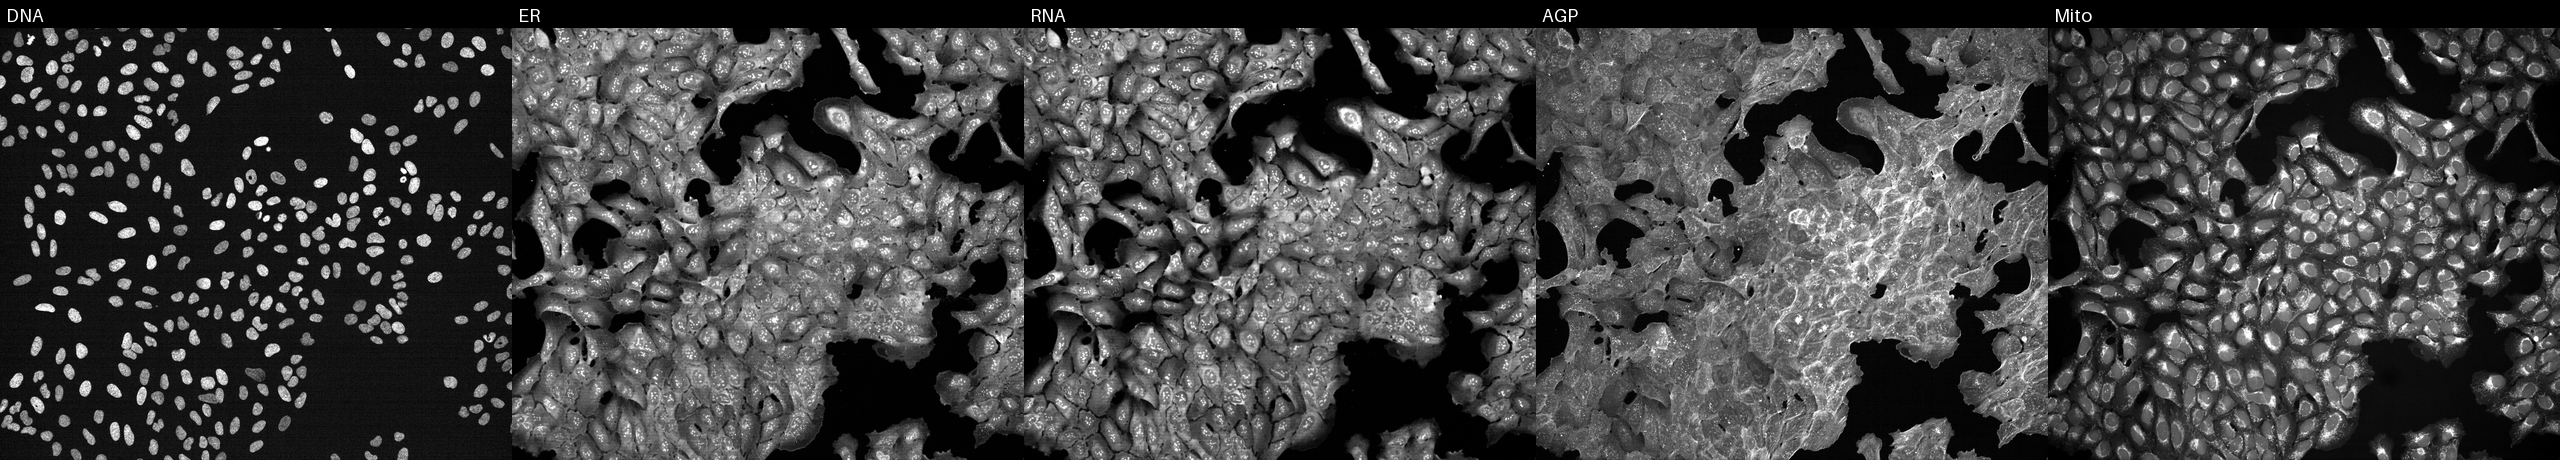
U2OS cells, Cell Painting assay, treated with a small-molecule compound (InChIKey SQMWSBKSHWARHU-UHFFFAOYSA-N) [SMILES: OCC1OC(n2cnc3c(=NC4CCCC4)[nH]cnc32)C(O)C1O]. The five panels, left to right, show Hoechst 33342, concanavalin A, SYTO 14, phalloidin and WGA, MitoTracker. Each panel is percentile-stretched 16-bit fluorescence. Source 7, plate CP3-SC1-25, well E15.